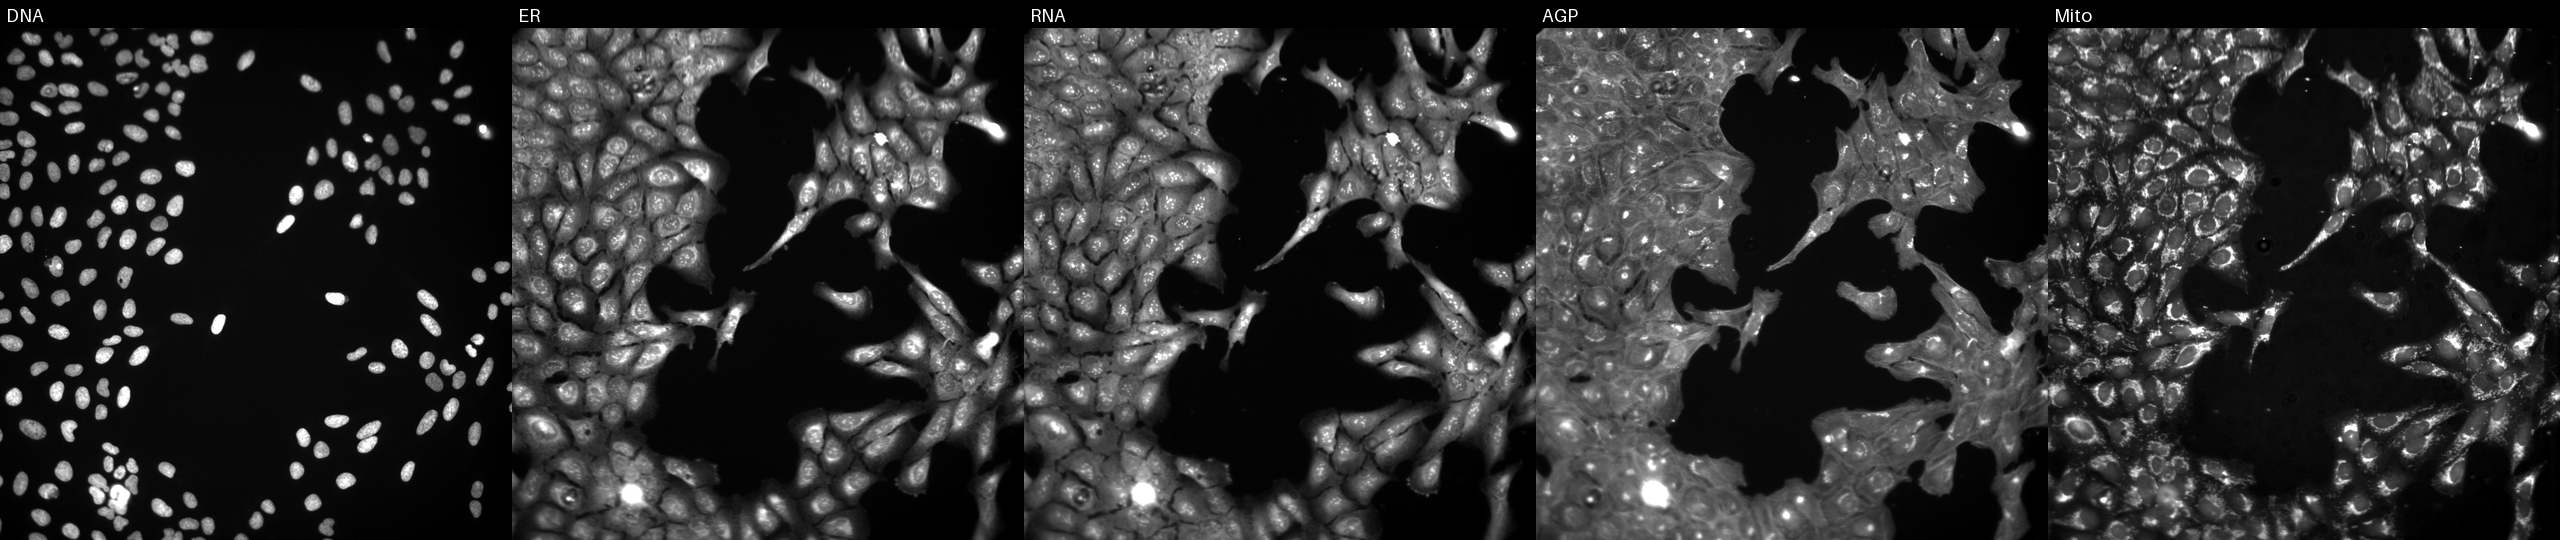
U2OS cells, Cell Painting assay, exposed to the positive-control compound quinidine (JUMP id JCP2022_050797). From left to right: DNA, ER, RNA, AGP, and Mito. Each panel is percentile-stretched 16-bit fluorescence.